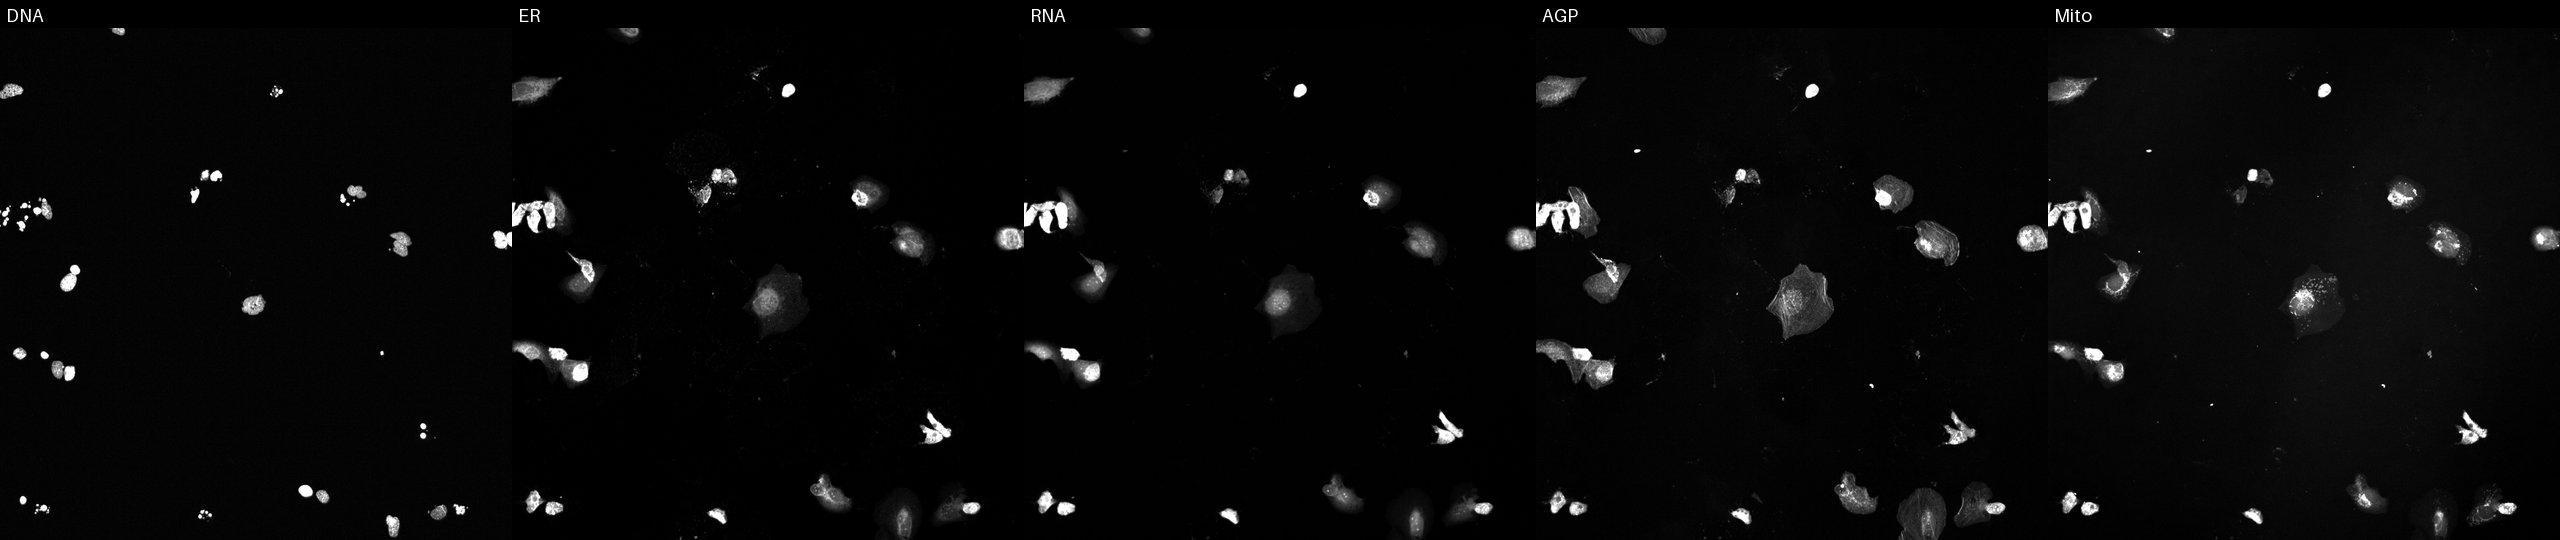
Five-channel Cell Painting image of U2OS cells perturbed with a small-molecule compound (InChIKey WSMQUUGTQYPVPD-UHFFFAOYSA-N) (JUMP id JCP2022_100876). The five panels, left to right, show DNA, ER, RNA, AGP, and Mito.